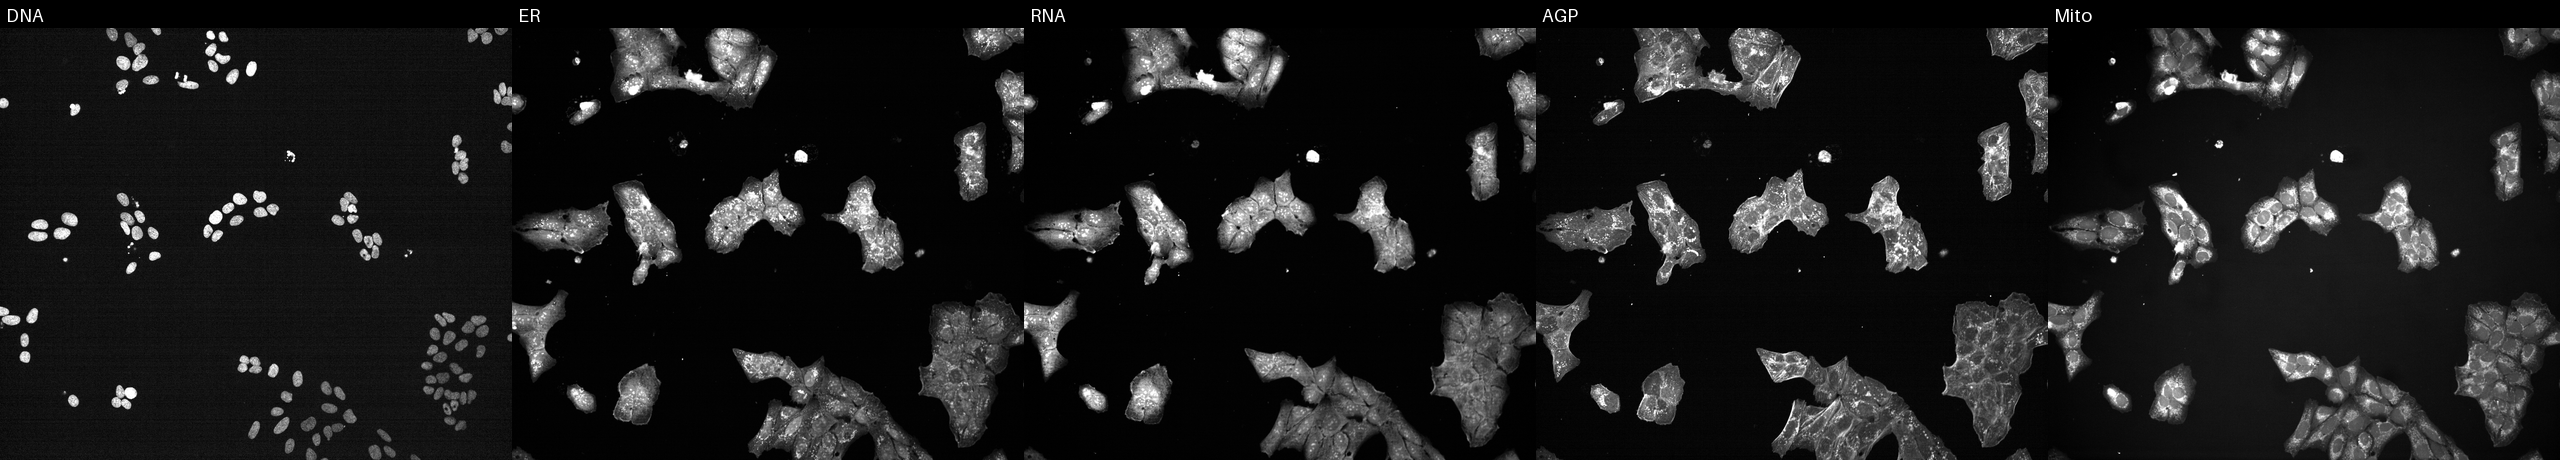
High-content fluorescence microscopy (Cell Painting). Cell line: U2OS. Perturbation: exposed to a small-molecule compound (InChIKey XXJWYDDUDKYVKI-UHFFFAOYSA-N) (JUMP id JCP2022_106680). Panels show, left to right, Hoechst 33342, concanavalin A, SYTO 14, phalloidin and WGA, MitoTracker.